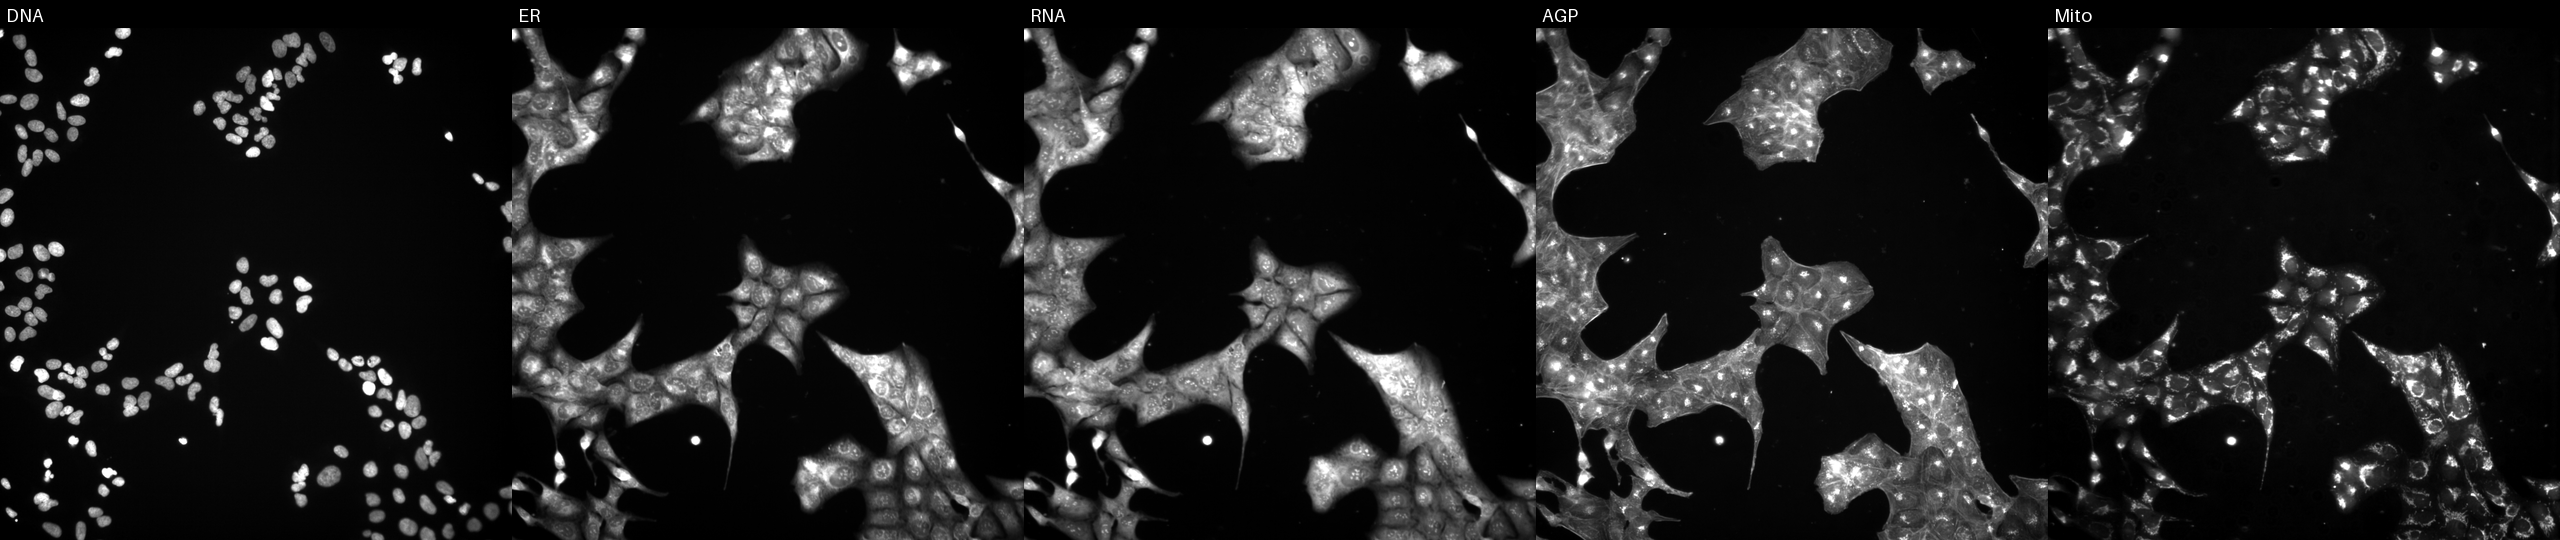
Five-channel Cell Painting image of U2OS cells exposed to a small-molecule compound (JUMP id JCP2022_081555). Channels (left→right): DNA, ER, RNA, AGP, and Mito.